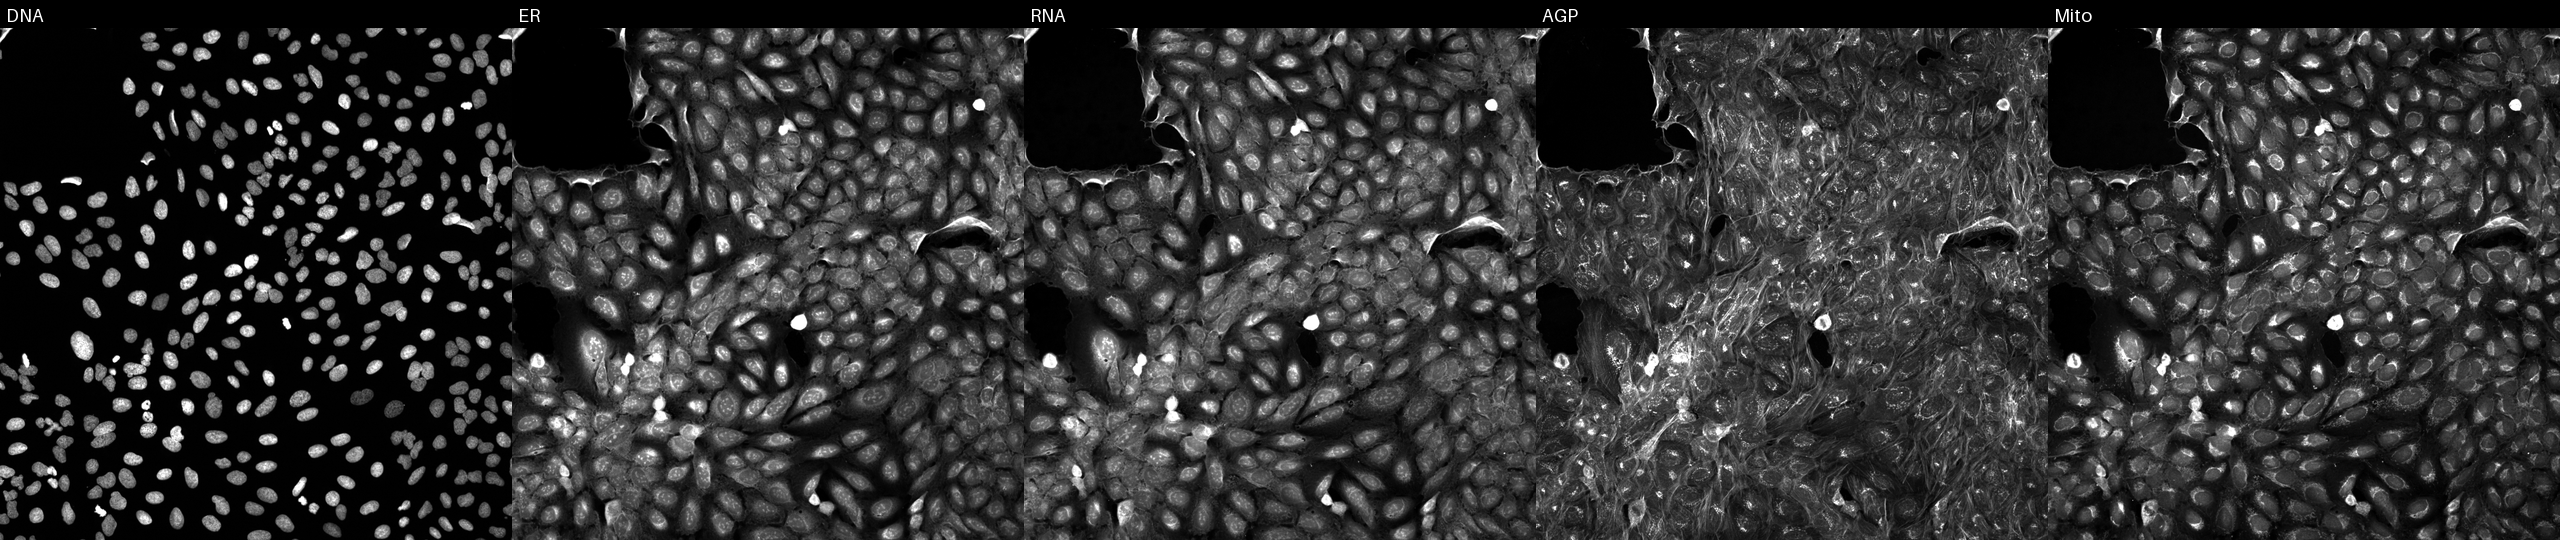
This image strip shows the five Cell Painting channels for a single field of U2OS cells treated with a small-molecule compound (InChIKey MGNRFTOMKXHVOG-UHFFFAOYSA-N) [SMILES: Cc1ccc(NC(=O)NCC2CCCN(C(=O)c3ccc(-c4cnco4)cc3)C2)cc1]. Channels (left→right): DNA, ER, RNA, AGP, and Mito. Source 5, plate APTJUM106, well M03.